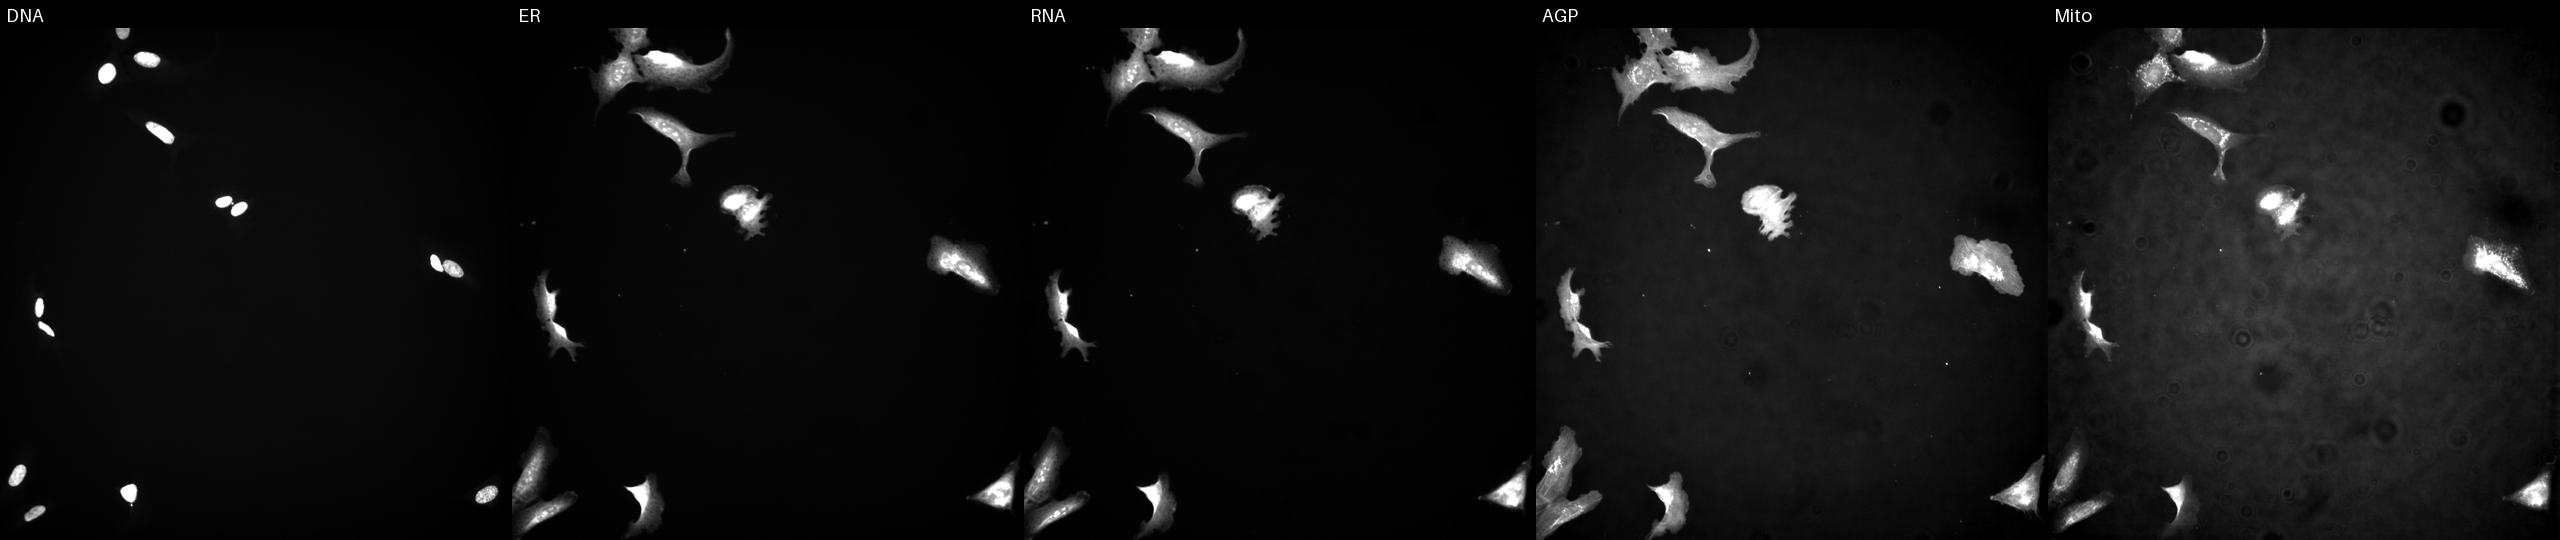
The five panels, left to right, show DNA, ER, RNA, AGP, and Mito. U2OS osteosarcoma cells overexpressing TSSK4 via ORF transduction. Cell Painting assay, JUMP-CP dataset. Source 4, plate BR00123945, well J12.